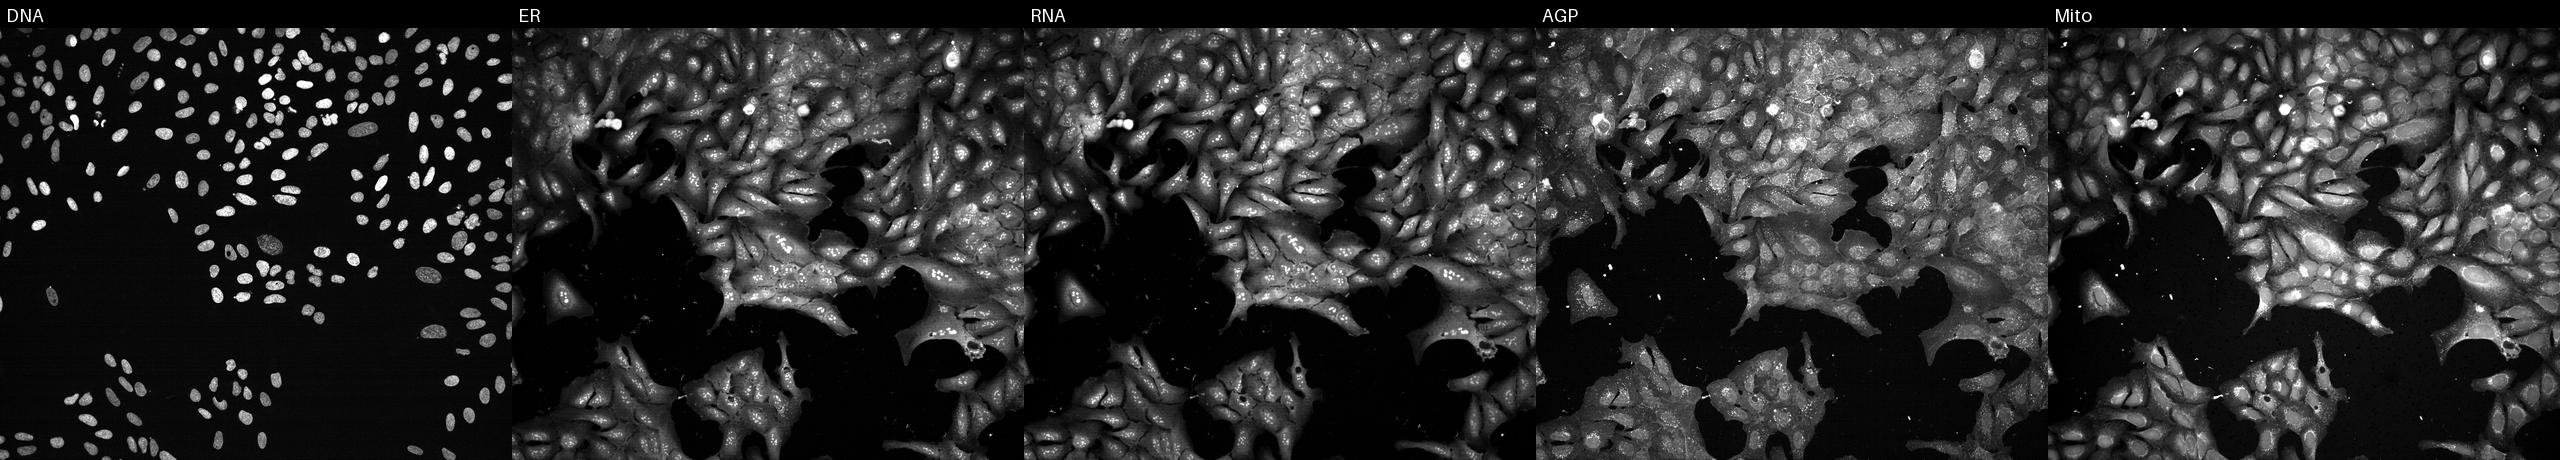
High-content fluorescence microscopy (Cell Painting). Cell line: U2OS. Perturbation: with GCLM knocked out by CRISPR. Channels (left→right): Hoechst 33342, concanavalin A, SYTO 14, phalloidin and WGA, MitoTracker.